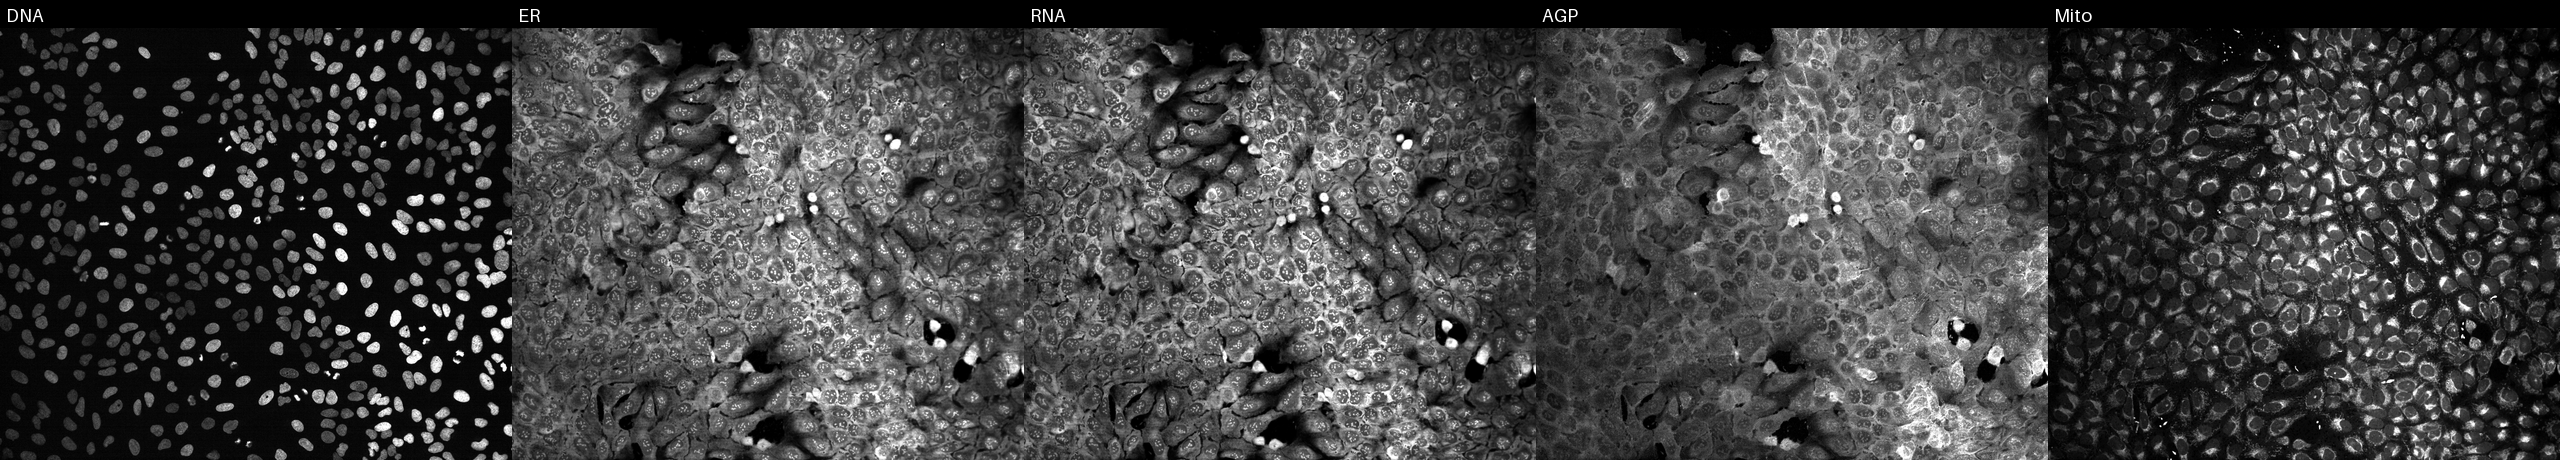
This image strip shows the five Cell Painting channels for a single field of U2OS cells treated with DMSO vehicle only (negative control) (JUMP id JCP2022_033924). From left to right: Hoechst 33342, concanavalin A, SYTO 14, phalloidin and WGA, MitoTracker.